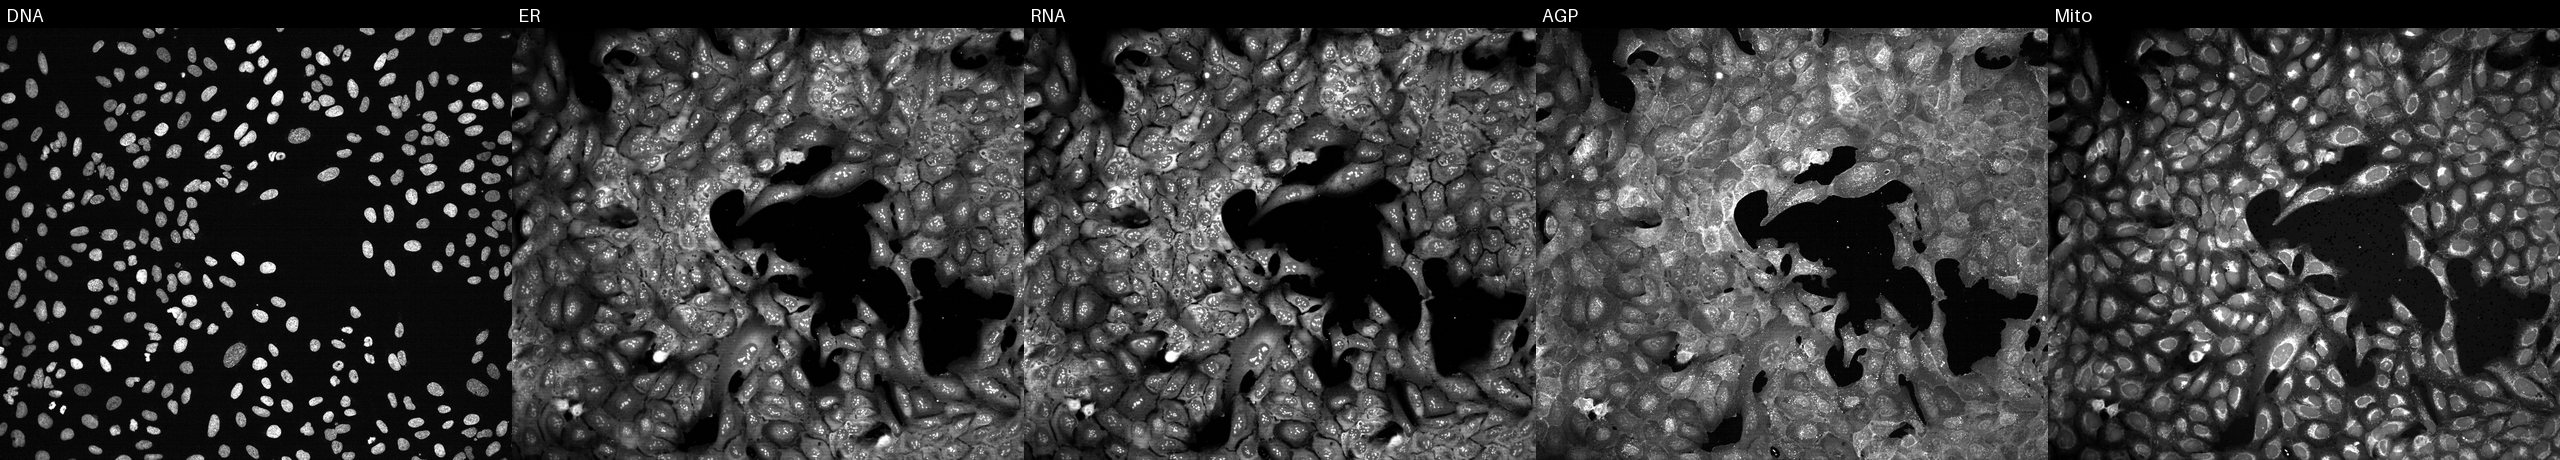
High-content fluorescence microscopy (Cell Painting). Cell line: U2OS. Perturbation: CRISPR-edited to disrupt CNTFR (JUMP id JCP2022_801425). Panels show, left to right, DNA (nuclei); ER (endoplasmic reticulum); RNA (nucleoli and cytoplasmic RNA); AGP (actin cytoskeleton, Golgi, and plasma membrane); Mito (mitochondria). Source 13, plate CP-CC9-R5-01, well B17.